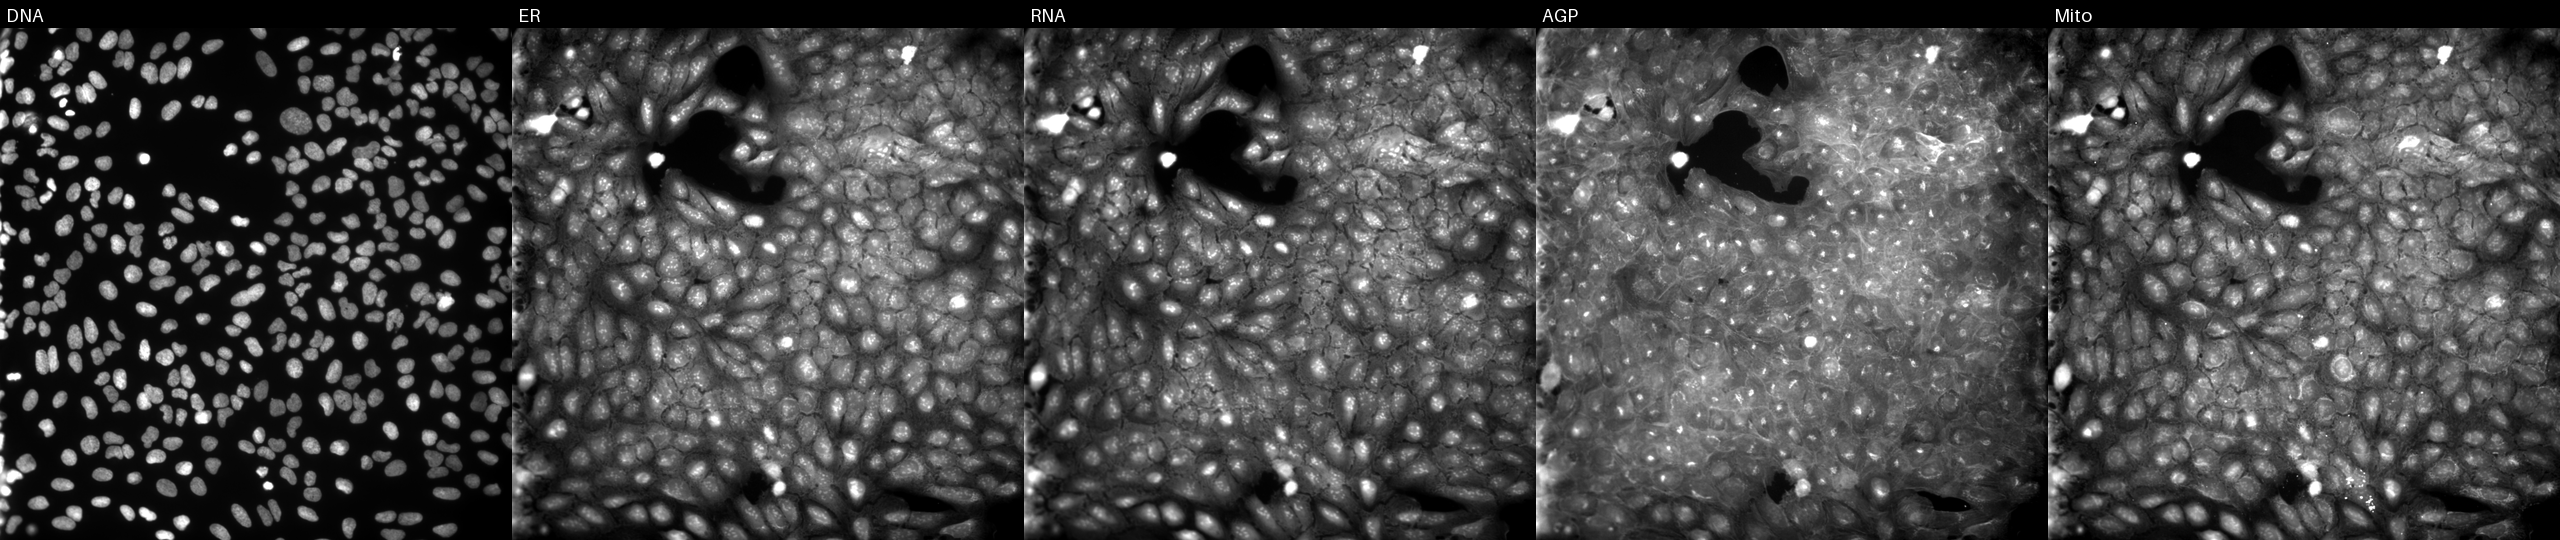
U2OS cells, Cell Painting assay, perturbed with a small-molecule compound (InChIKey XETMMFGTFSSYLZ-UHFFFAOYSA-N) [SMILES: Cc1cc(C)[nH]c(=NC(=O)c2ccc(Br)cc2)n1] (JUMP id JCP2022_103193). Channels (left→right): DNA (nuclei); ER (endoplasmic reticulum); RNA (nucleoli and cytoplasmic RNA); AGP (actin cytoskeleton, Golgi, and plasma membrane); Mito (mitochondria). Each panel is percentile-stretched 16-bit fluorescence.